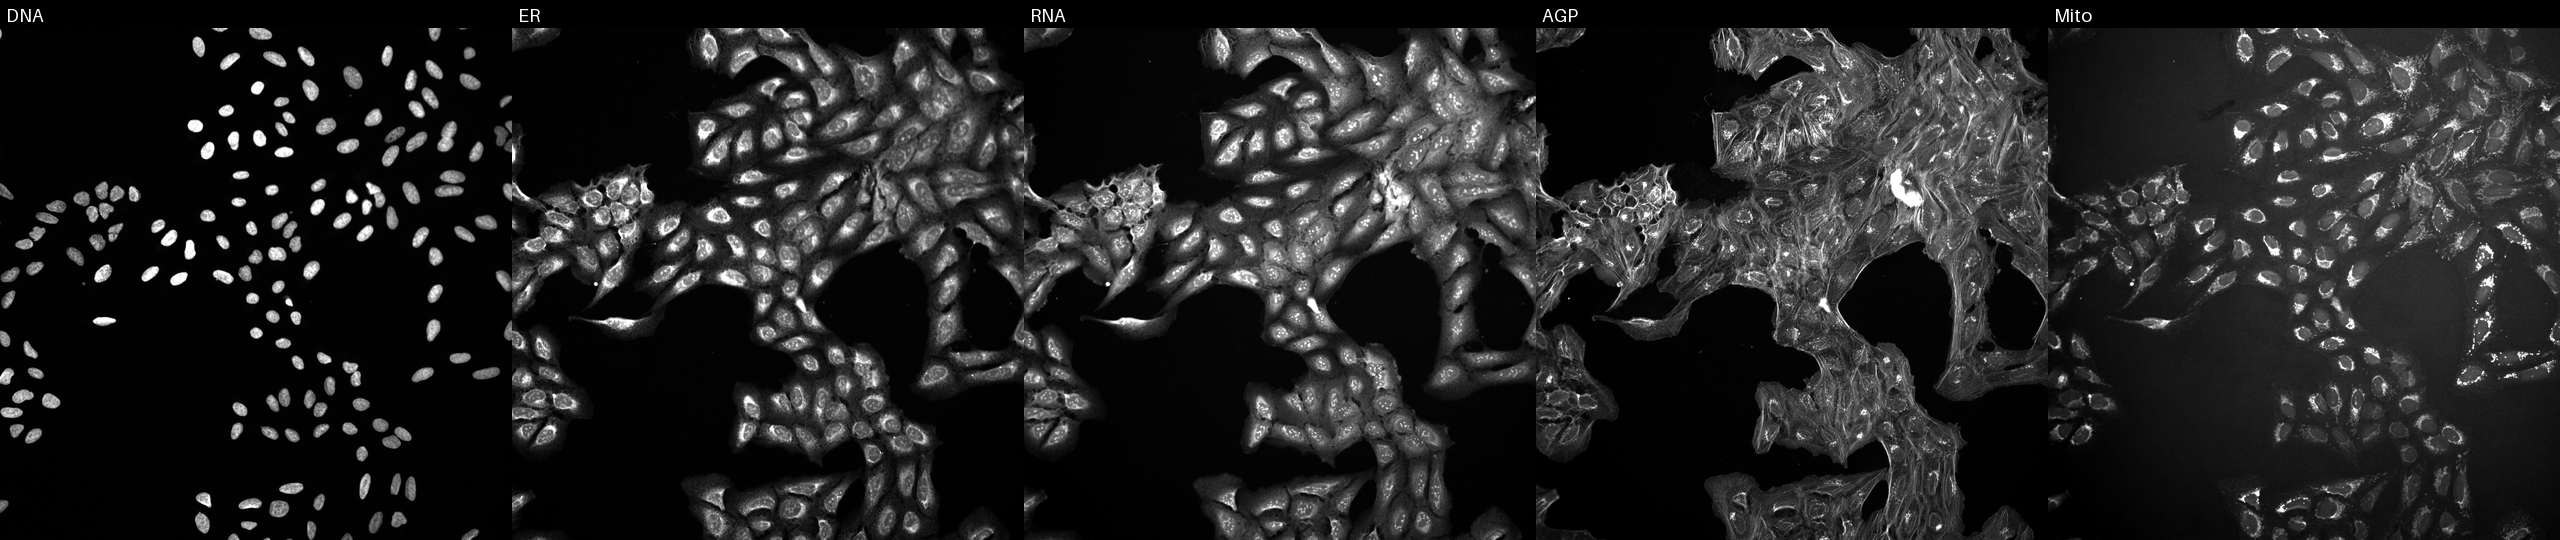
High-content fluorescence microscopy (Cell Painting). Cell line: U2OS. Perturbation: perturbed with a small-molecule compound (InChIKey WJTFSBWOUPJUOW-UHFFFAOYSA-N). From left to right: DNA, ER, RNA, AGP, and Mito.